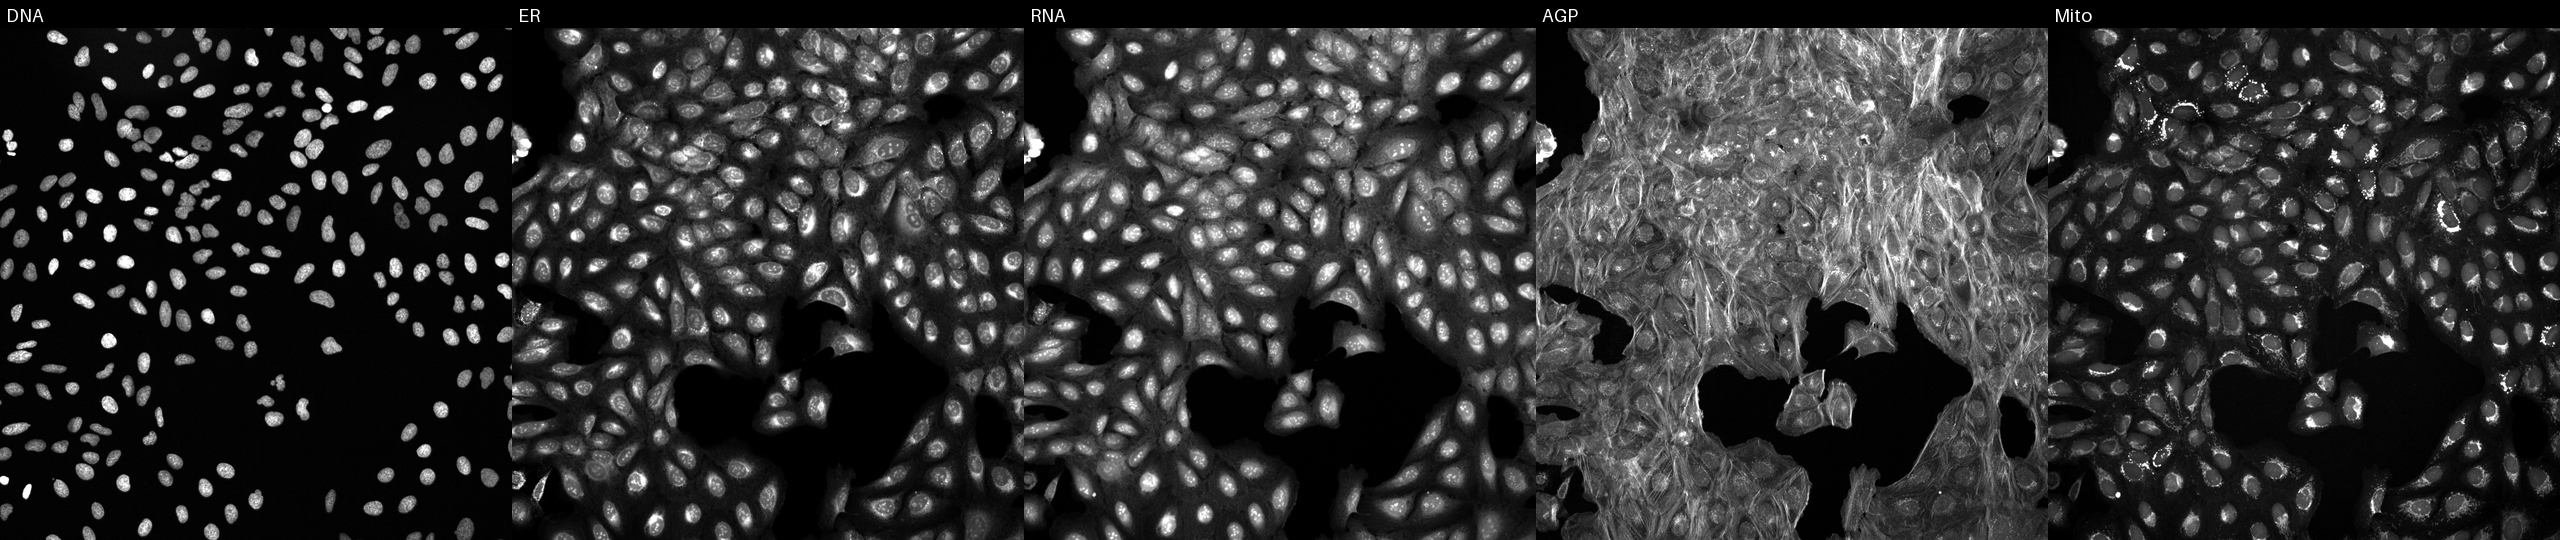
U2OS cells, Cell Painting assay, treated with DMSO vehicle only (negative control). Panels show, left to right, DNA, ER, RNA, AGP, and Mito. Each panel is percentile-stretched 16-bit fluorescence.